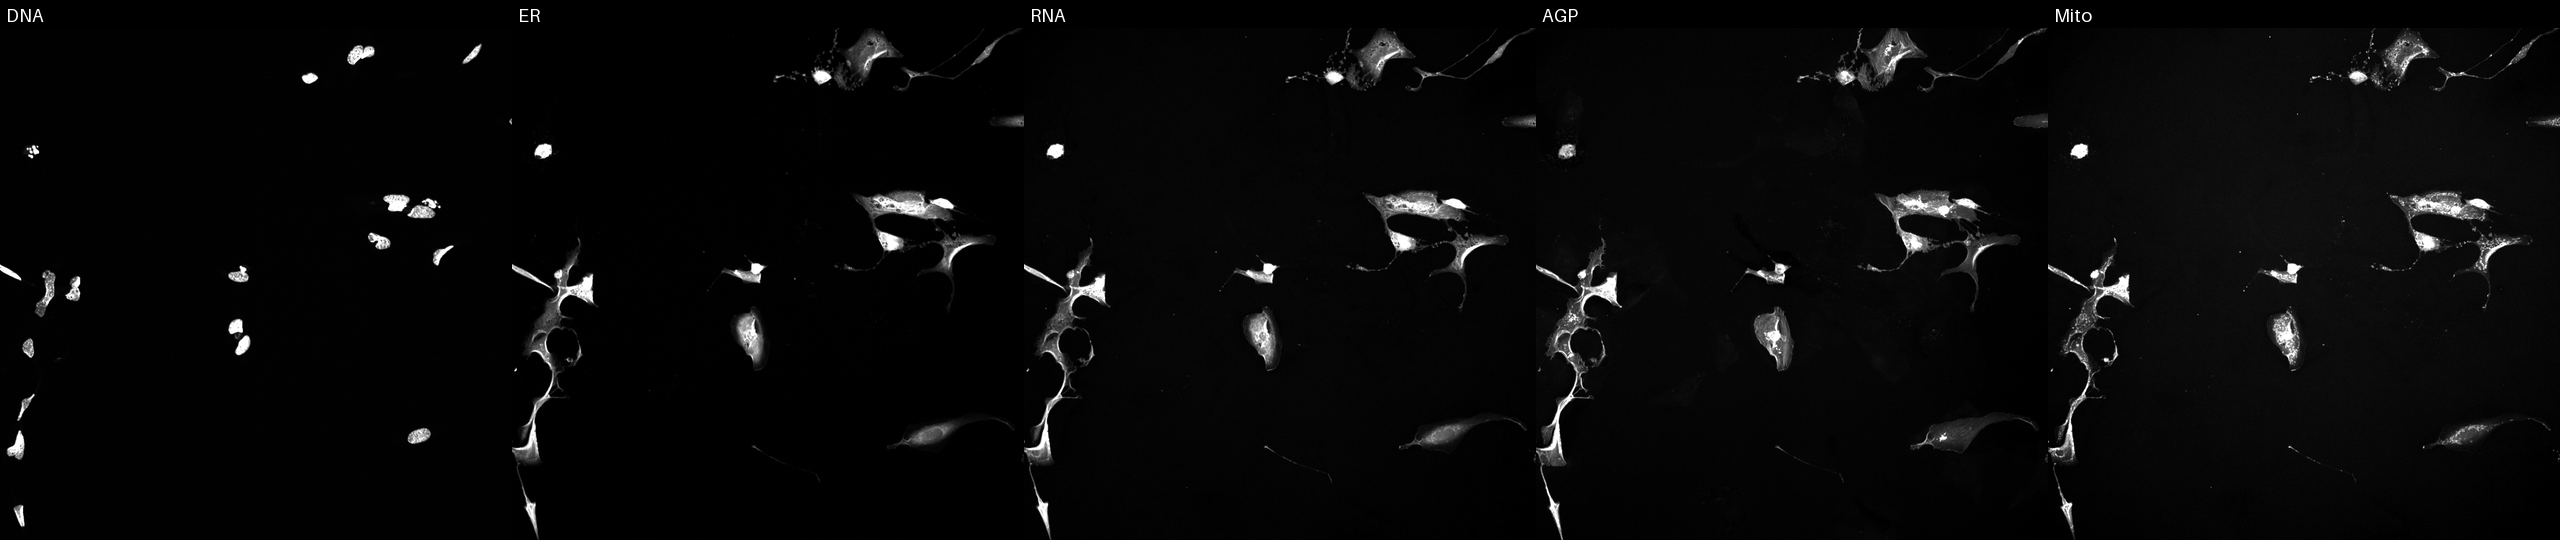
This image strip shows the five Cell Painting channels for a single field of U2OS cells treated with a small-molecule compound (InChIKey VXBAJLGYBMTJCY-UHFFFAOYSA-N) (JUMP id JCP2022_096865). Panels show, left to right, DNA (nuclei); ER (endoplasmic reticulum); RNA (nucleoli and cytoplasmic RNA); AGP (actin cytoskeleton, Golgi, and plasma membrane); Mito (mitochondria). Source 5, plate ACPJUM012, well C08.